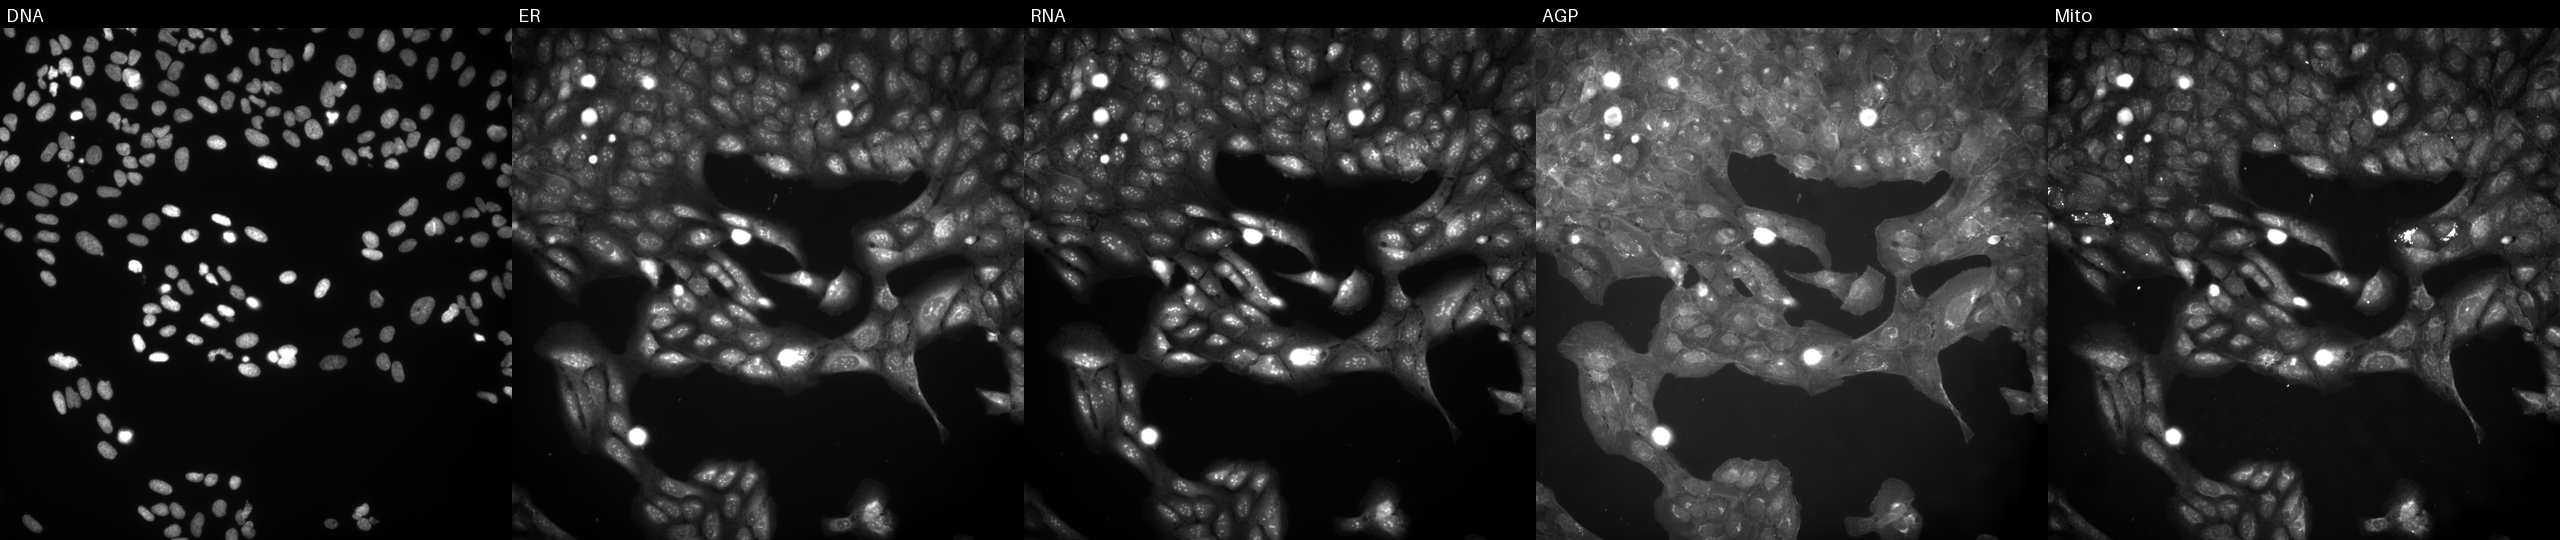
This image strip shows the five Cell Painting channels for a single field of U2OS cells perturbed with a small-molecule compound (InChIKey NBPCFJQUQFKOHN-UHFFFAOYSA-N) [SMILES: COc1ccc(NCN2C(=O)c3ccccc3C2=O)cc1] (JUMP id JCP2022_057939). Channels (left→right): DNA, ER, RNA, AGP, and Mito. Source 9, plate GR00003382, well E30.